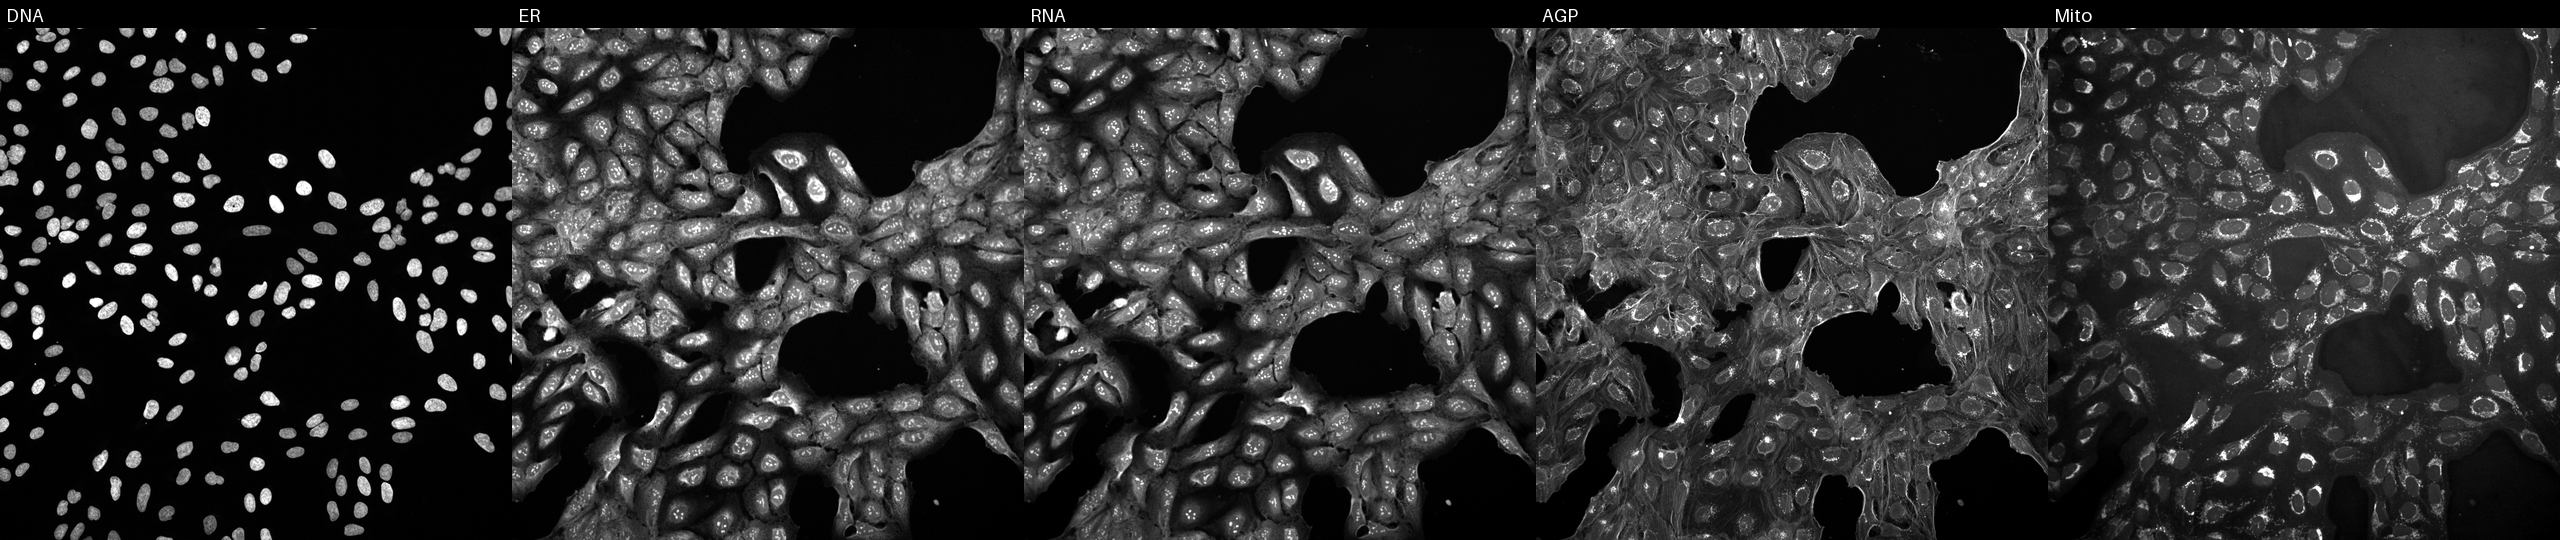
Five-channel Cell Painting image of U2OS cells perturbed with a small-molecule compound (InChIKey GEAVVWLKIZHDAI-UHFFFAOYSA-N). Channels (left→right): DNA (nuclei); ER (endoplasmic reticulum); RNA (nucleoli and cytoplasmic RNA); AGP (actin cytoskeleton, Golgi, and plasma membrane); Mito (mitochondria).